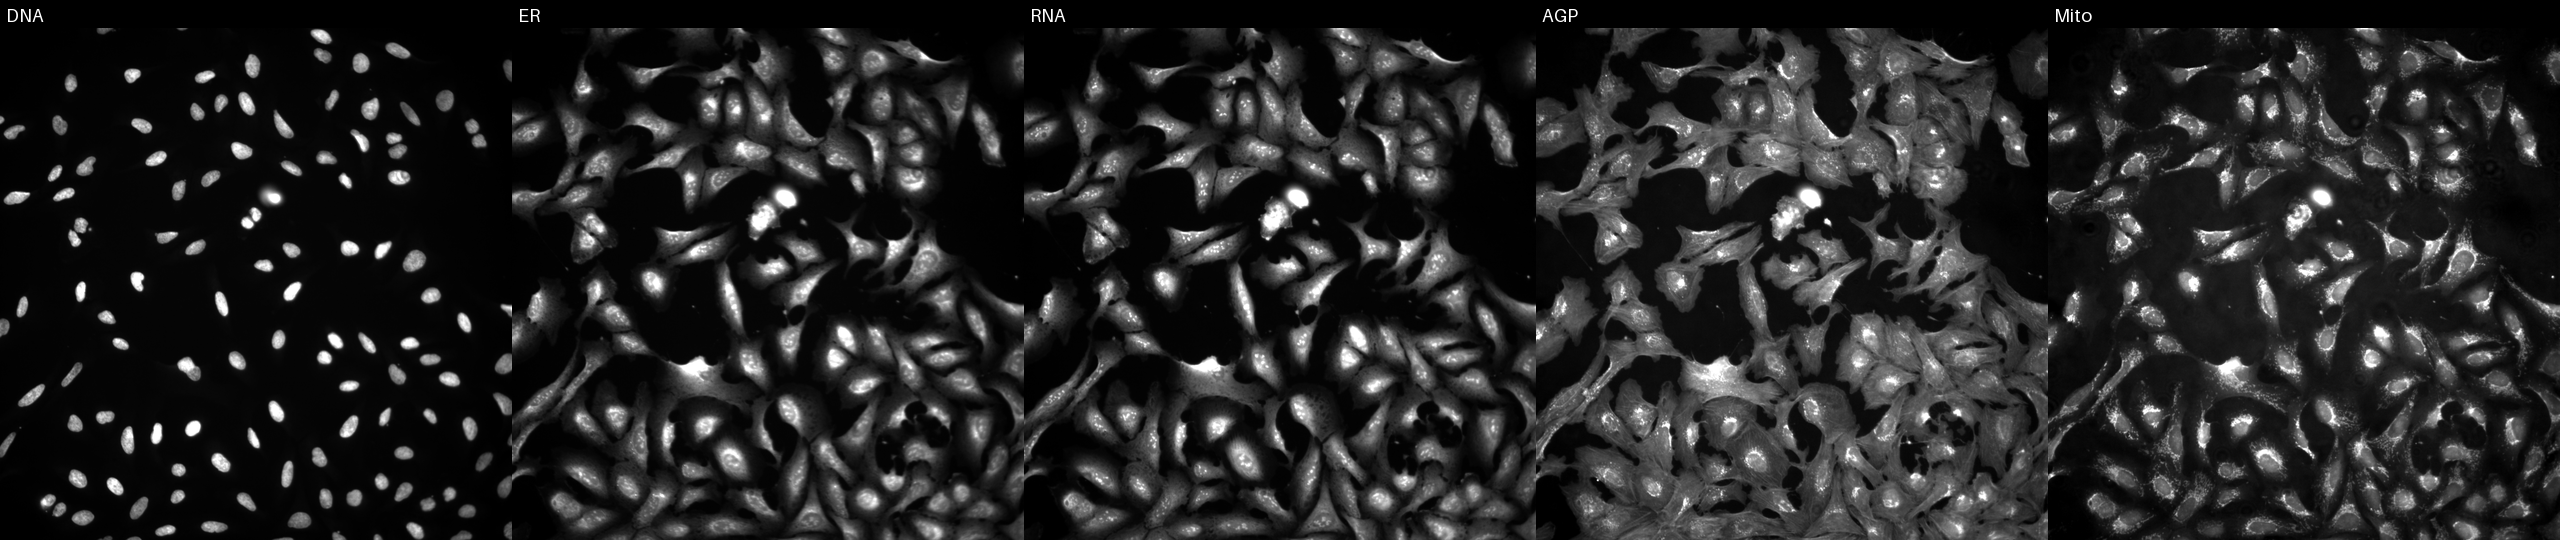
Panels show, left to right, DNA (nuclei); ER (endoplasmic reticulum); RNA (nucleoli and cytoplasmic RNA); AGP (actin cytoskeleton, Golgi, and plasma membrane); Mito (mitochondria). U2OS osteosarcoma cells with AGK overexpressed (ORF) (JUMP id JCP2022_914887). Cell Painting assay, JUMP-CP dataset.